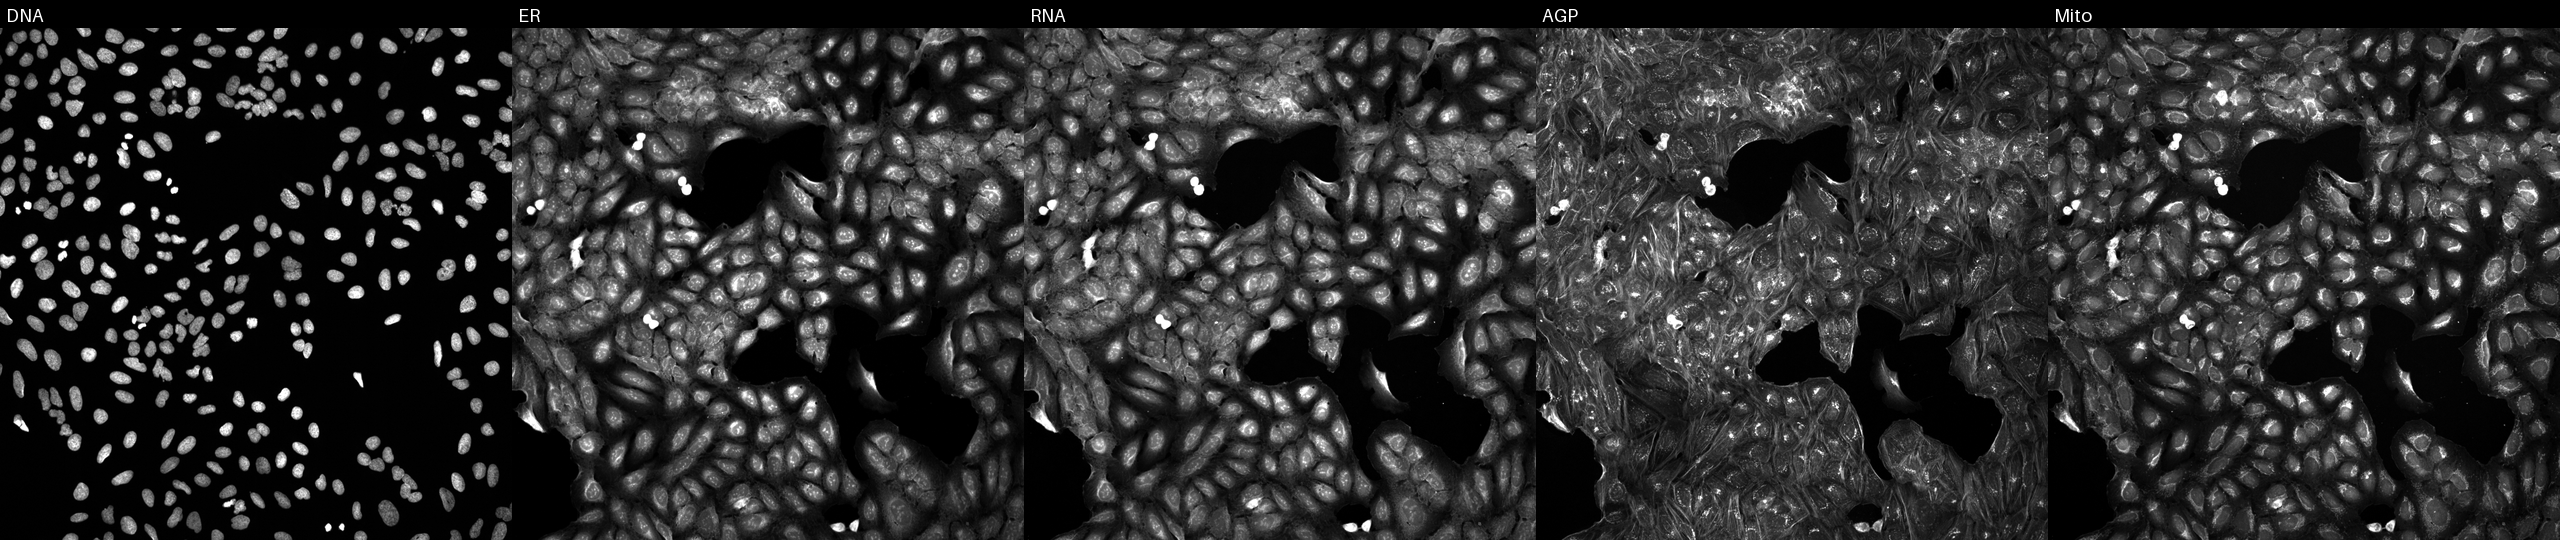
High-content fluorescence microscopy (Cell Painting). Cell line: U2OS. Perturbation: perturbed with a small-molecule compound (InChIKey SAIBSBMOQZAGDO-UHFFFAOYSA-N). The five panels, left to right, show DNA, ER, RNA, AGP, and Mito. Source 5, plate APTJUM106, well I16.